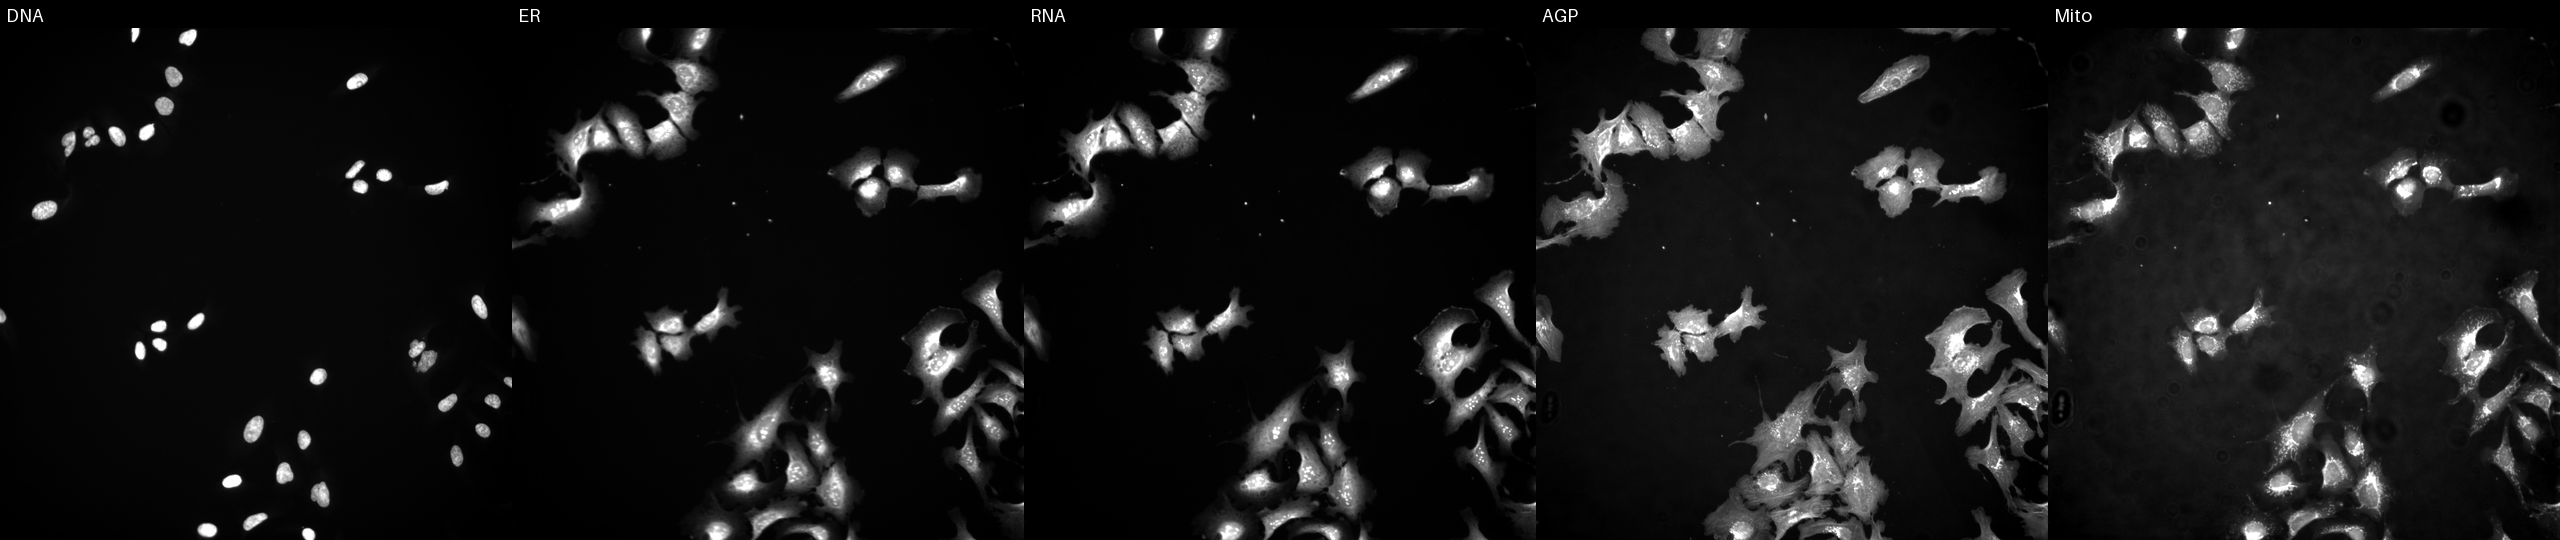
JUMP Cell Painting — ORF plate. U2OS cells overexpressing SNRK via ORF transduction. The five panels, left to right, show DNA, ER, RNA, AGP, and Mito. Source 4, plate BR00123945, well O03.